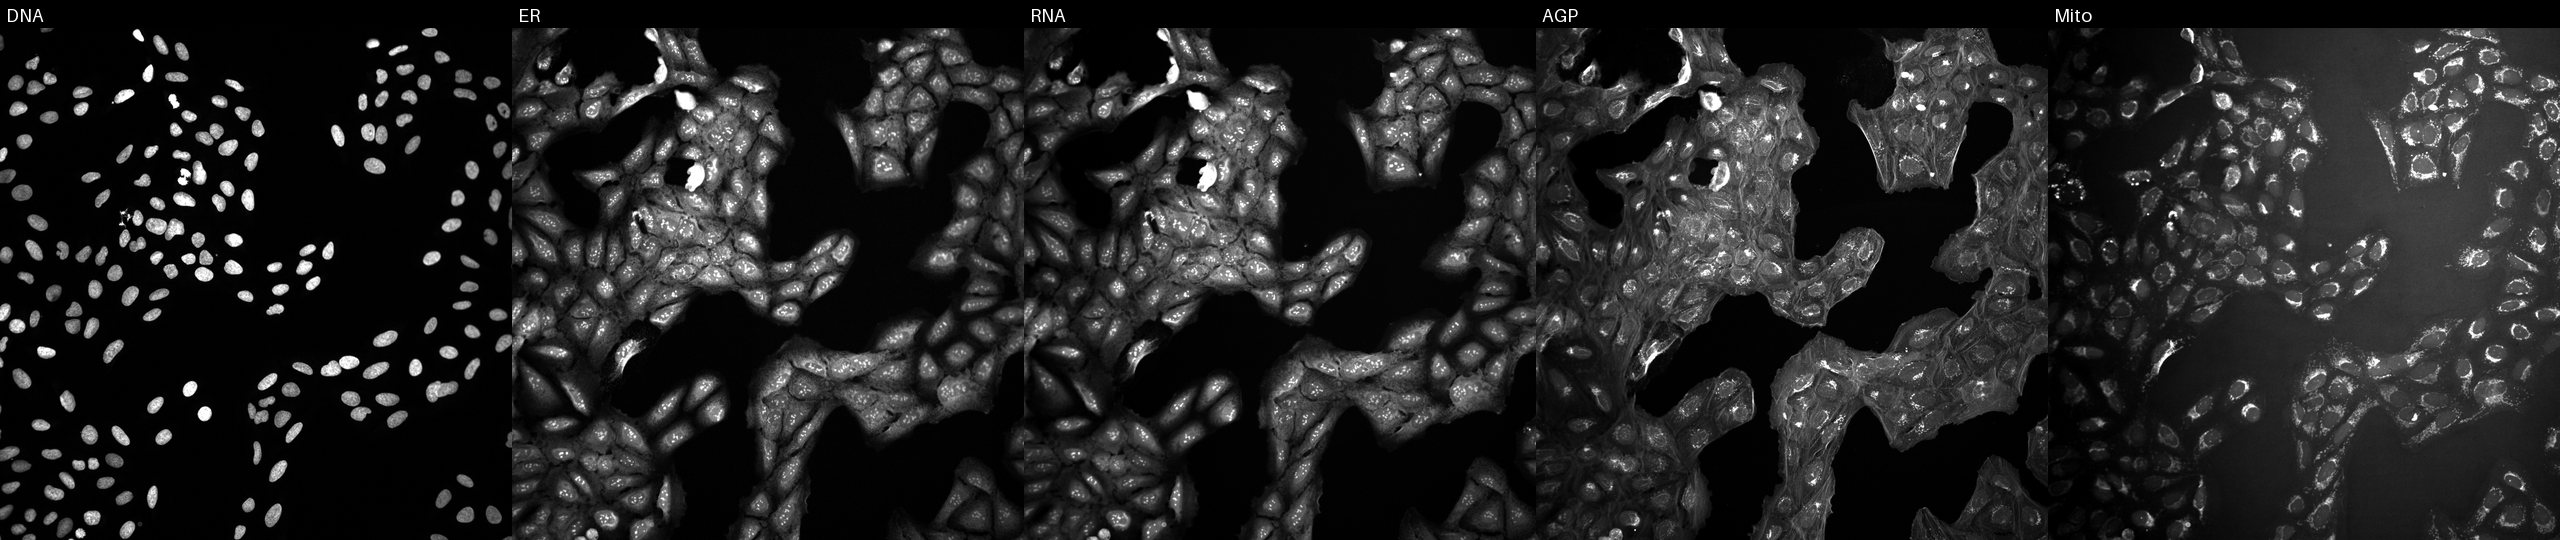
Five-channel Cell Painting image of U2OS cells treated with DMSO vehicle only (negative control) (JUMP id JCP2022_033924). The five panels, left to right, show Hoechst 33342, concanavalin A, SYTO 14, phalloidin and WGA, MitoTracker. Source 10, plate Dest210531-152149, well E23.